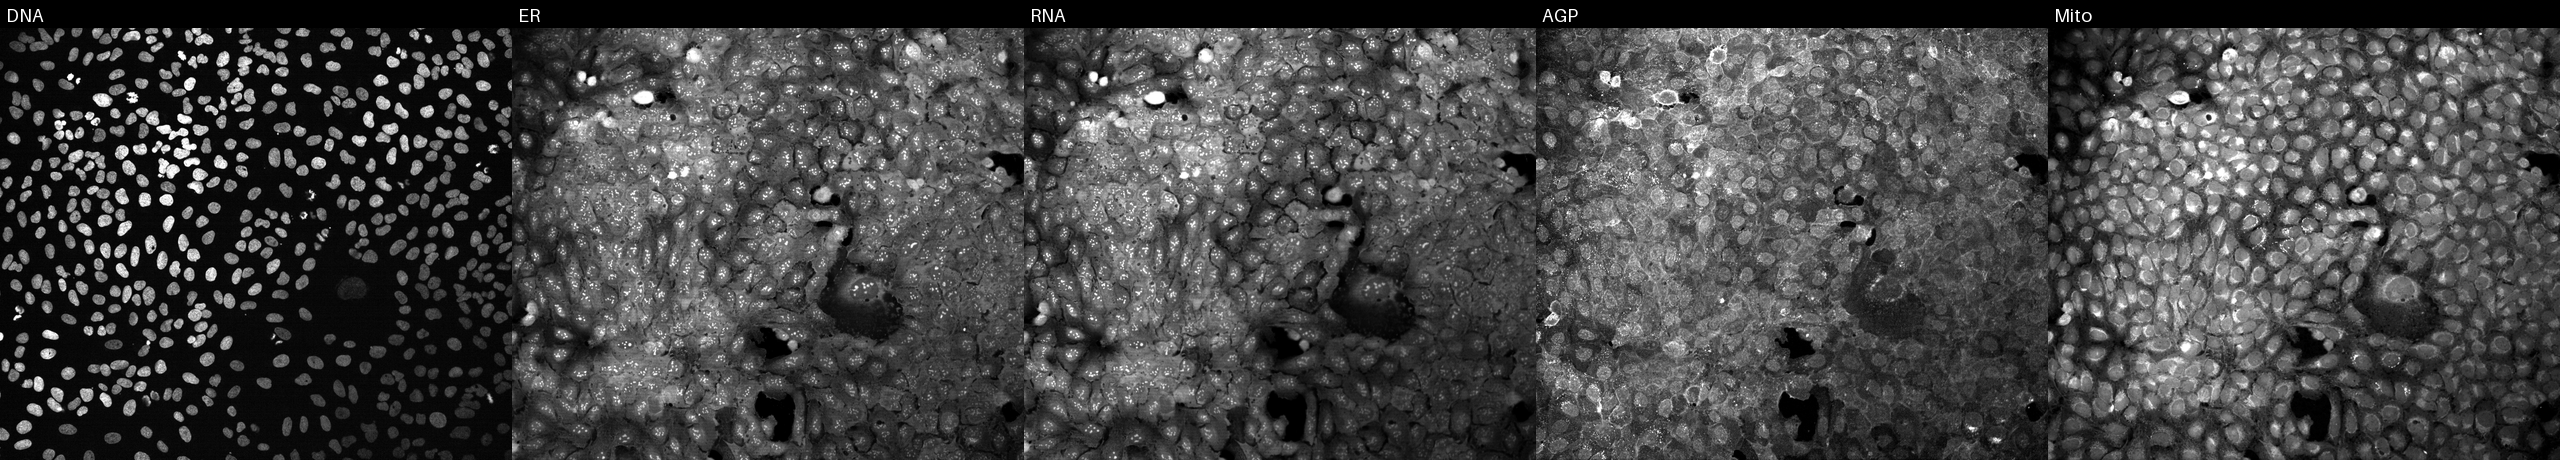
Channels (left→right): DNA (nuclei); ER (endoplasmic reticulum); RNA (nucleoli and cytoplasmic RNA); AGP (actin cytoskeleton, Golgi, and plasma membrane); Mito (mitochondria). U2OS osteosarcoma cells treated with quinidine (positive-control compound). Cell Painting assay, JUMP-CP dataset. Source 13, plate CP-CC9-R1-01, well K24.